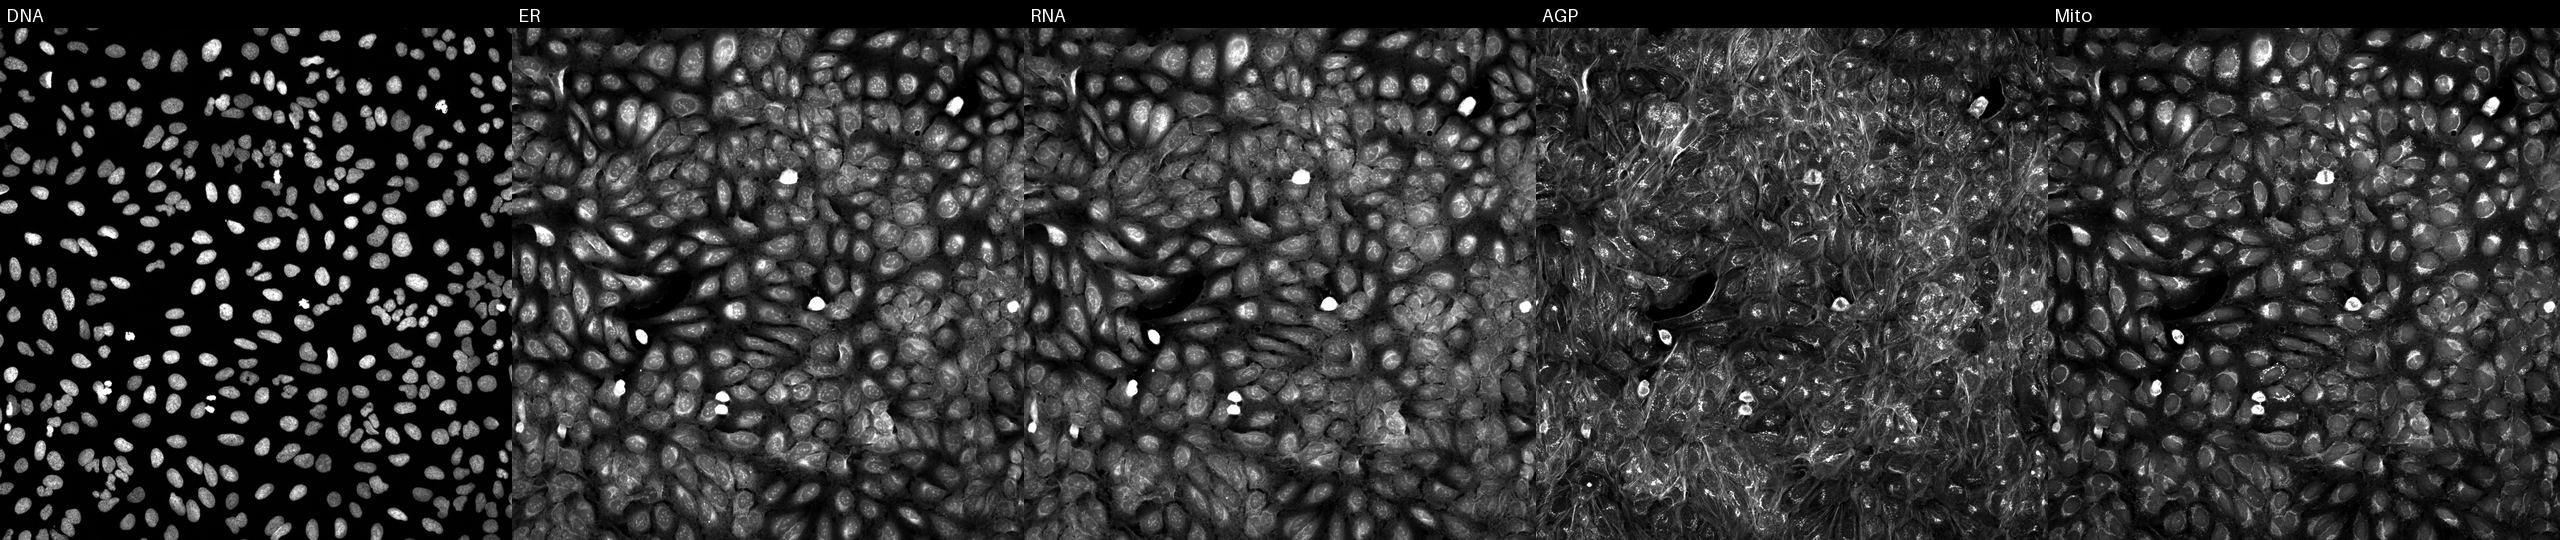
U2OS cells, Cell Painting assay, exposed to a small-molecule compound (InChIKey YGSSKSQRBFQJNS-UHFFFAOYSA-N). Panels show, left to right, Hoechst 33342, concanavalin A, SYTO 14, phalloidin and WGA, MitoTracker. Each panel is percentile-stretched 16-bit fluorescence.